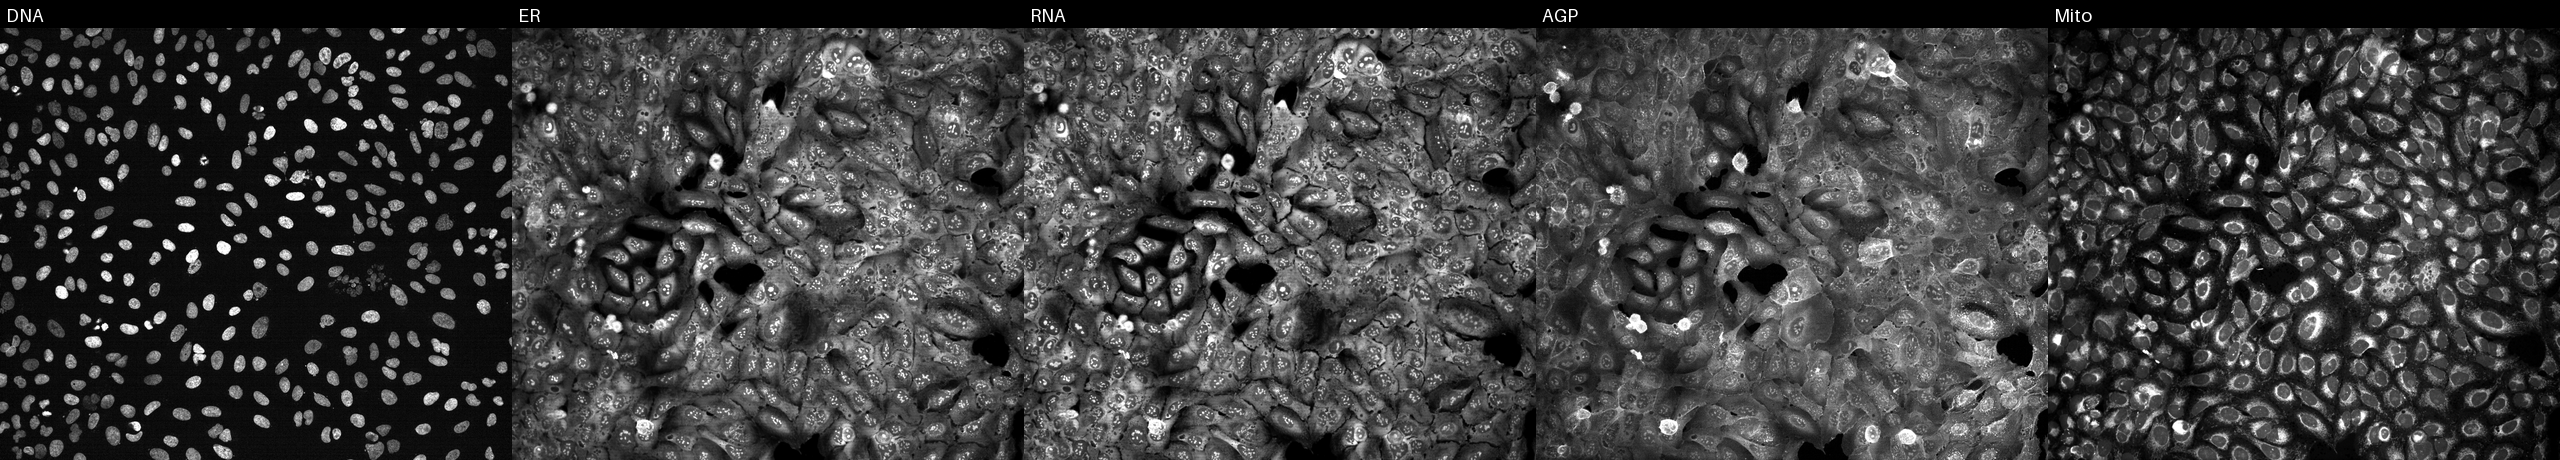
This image strip shows the five Cell Painting channels for a single field of U2OS cells following CRISPR knockout of RND1 (JUMP id JCP2022_805994). The five panels, left to right, show DNA, ER, RNA, AGP, and Mito.